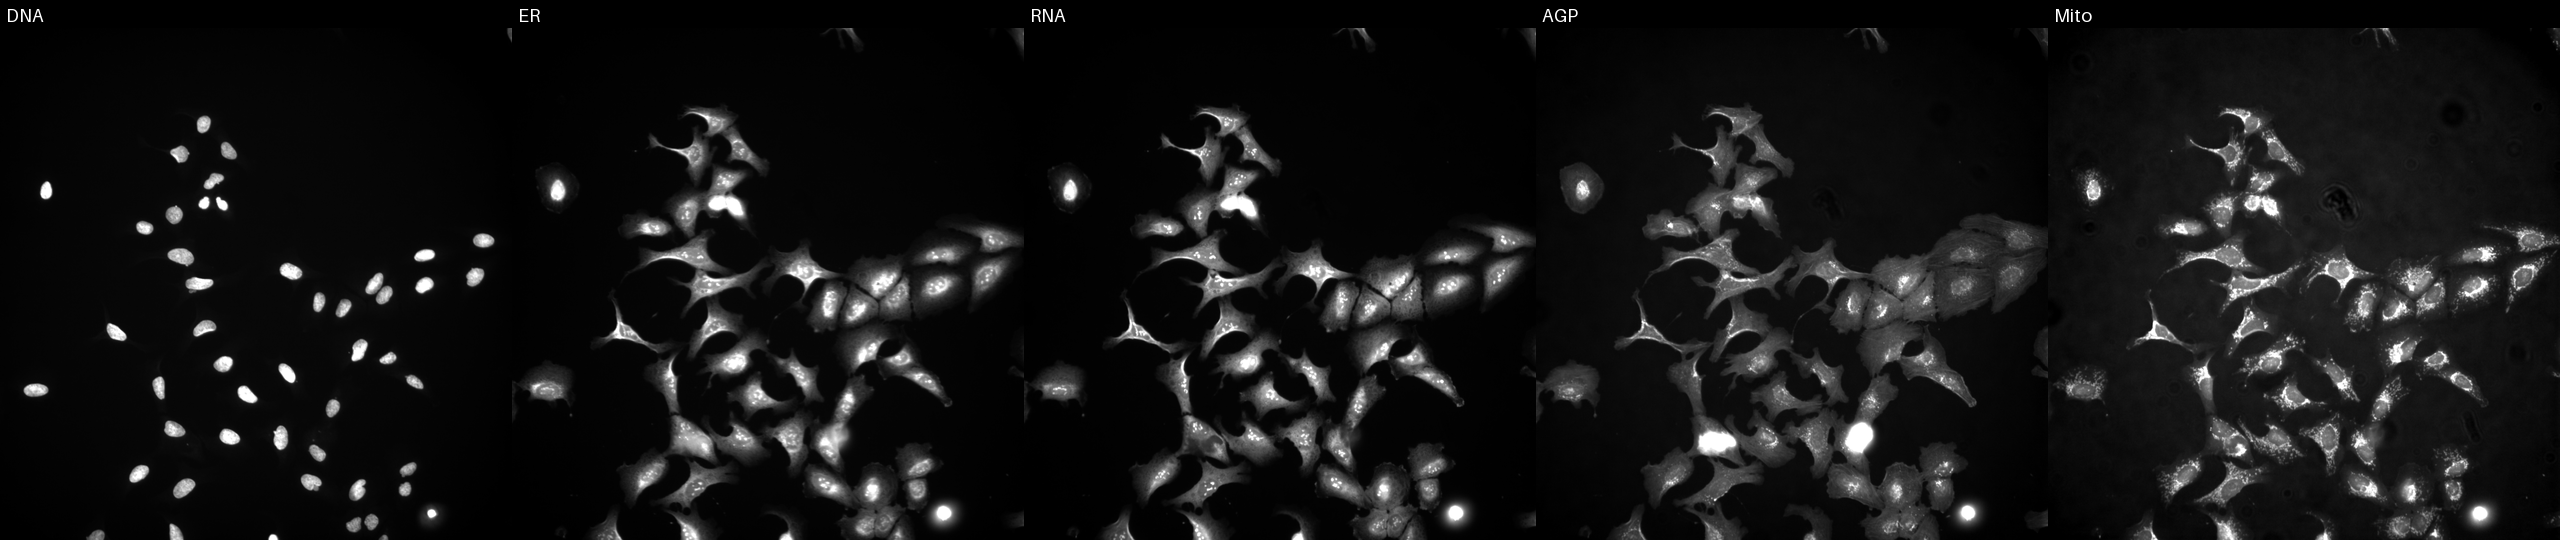
From left to right: DNA, ER, RNA, AGP, and Mito. U2OS osteosarcoma cells with STAM2 overexpressed (ORF) (JUMP id JCP2022_909743). Cell Painting assay, JUMP-CP dataset. Source 4, plate BR00124787, well J13.